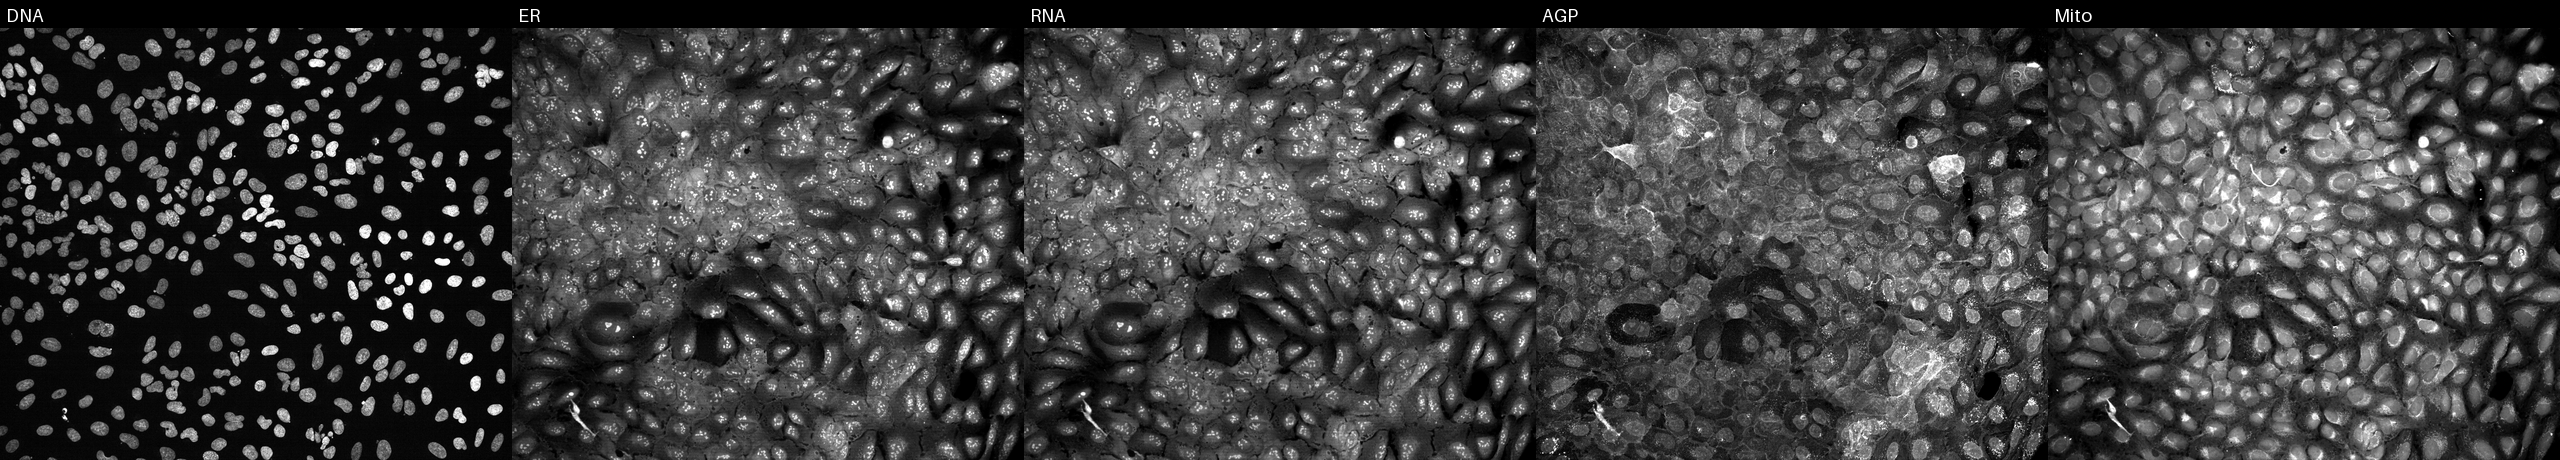
From left to right: Hoechst 33342, concanavalin A, SYTO 14, phalloidin and WGA, MitoTracker. U2OS osteosarcoma cells with POLE knocked out by CRISPR. Cell Painting assay, JUMP-CP dataset.